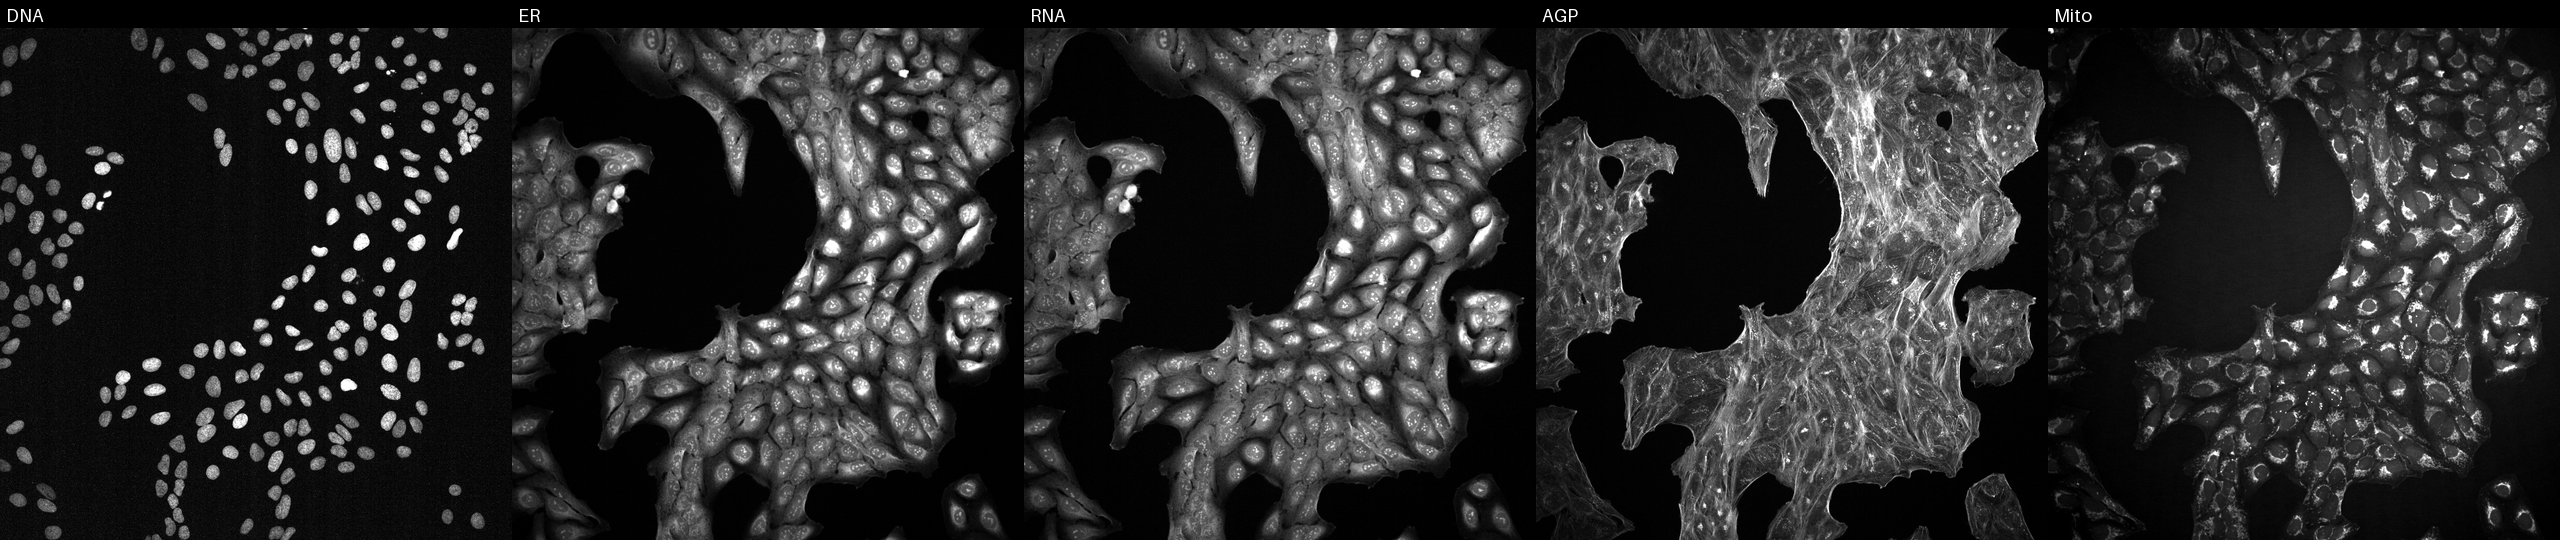
This image strip shows the five Cell Painting channels for a single field of U2OS cells treated with DMSO vehicle only (negative control) (JUMP id JCP2022_033924). From left to right: Hoechst 33342, concanavalin A, SYTO 14, phalloidin and WGA, MitoTracker.